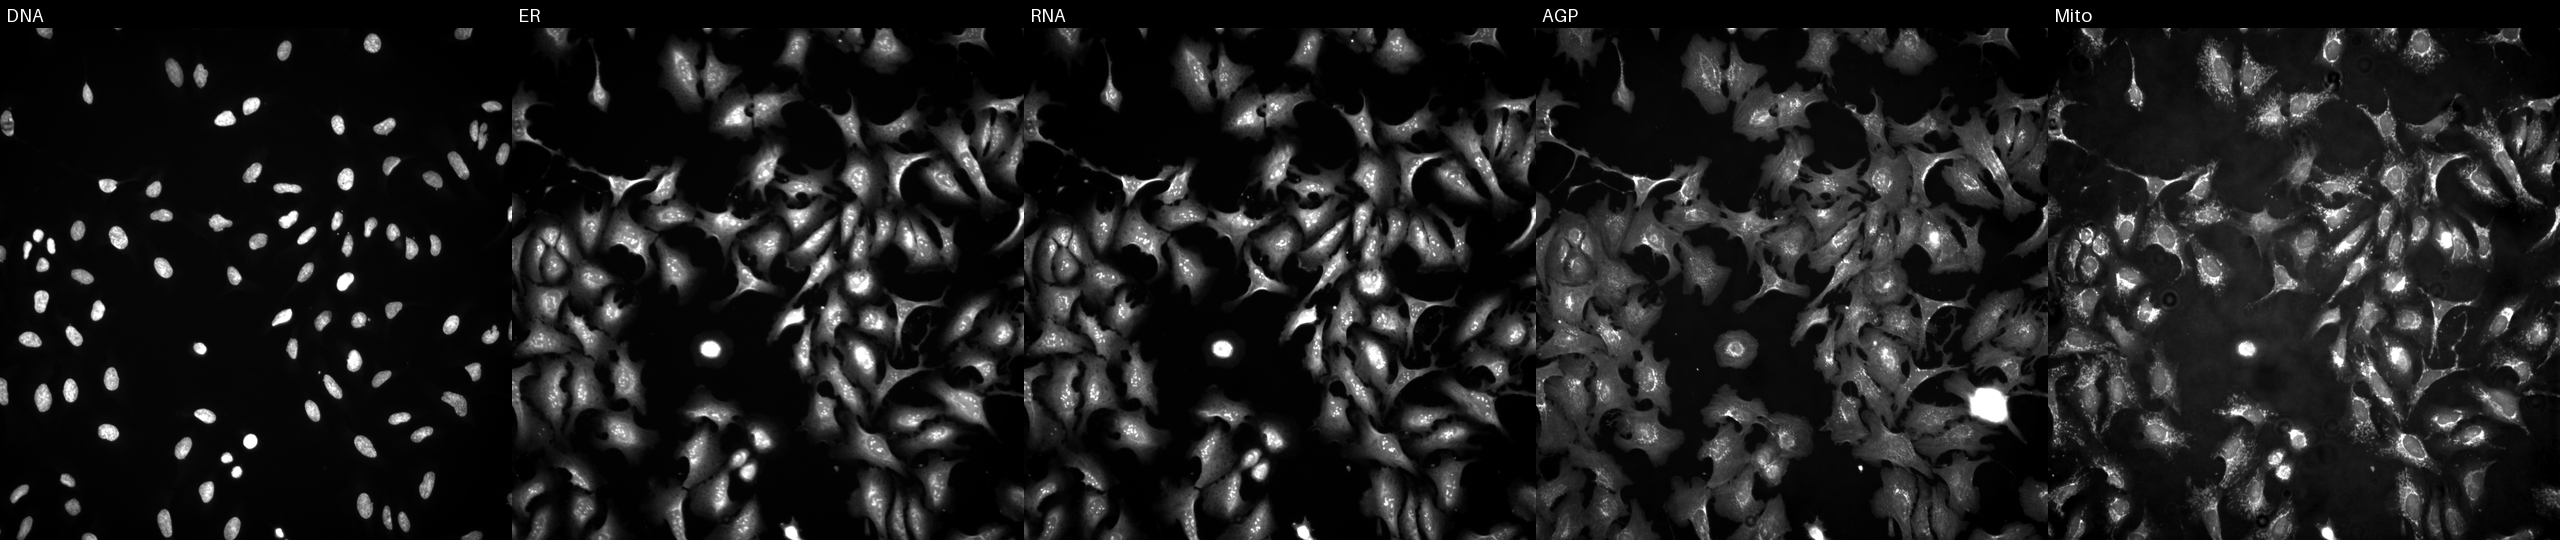
U2OS cells, Cell Painting assay, with SGK2 overexpressed (ORF) (JUMP id JCP2022_913974). The five panels, left to right, show DNA, ER, RNA, AGP, and Mito. Each panel is percentile-stretched 16-bit fluorescence.